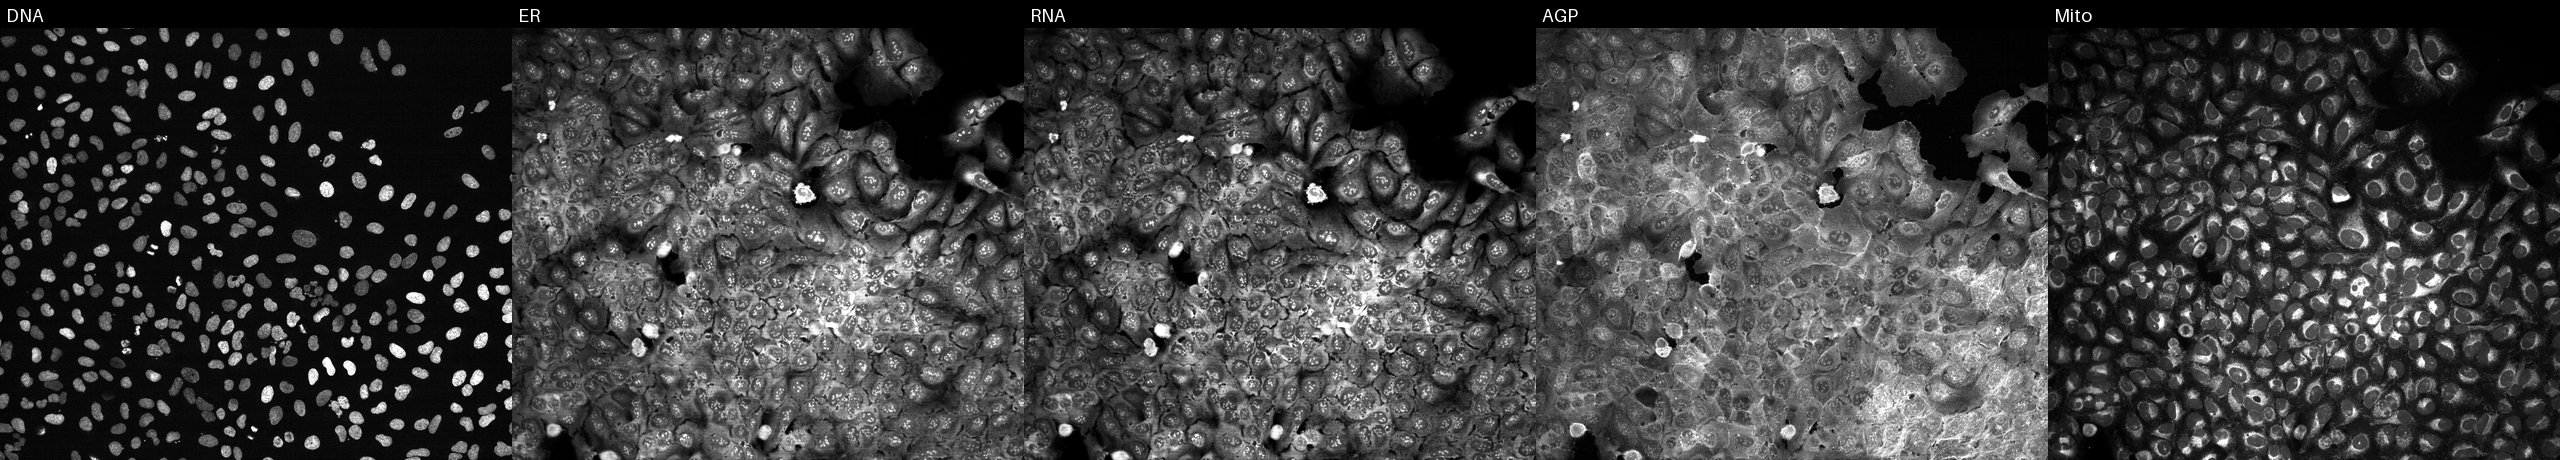
From left to right: DNA, ER, RNA, AGP, and Mito. U2OS osteosarcoma cells following CRISPR knockout of SLC2A2. Cell Painting assay, JUMP-CP dataset. Source 13, plate CP-CC9-R3-02, well B14.